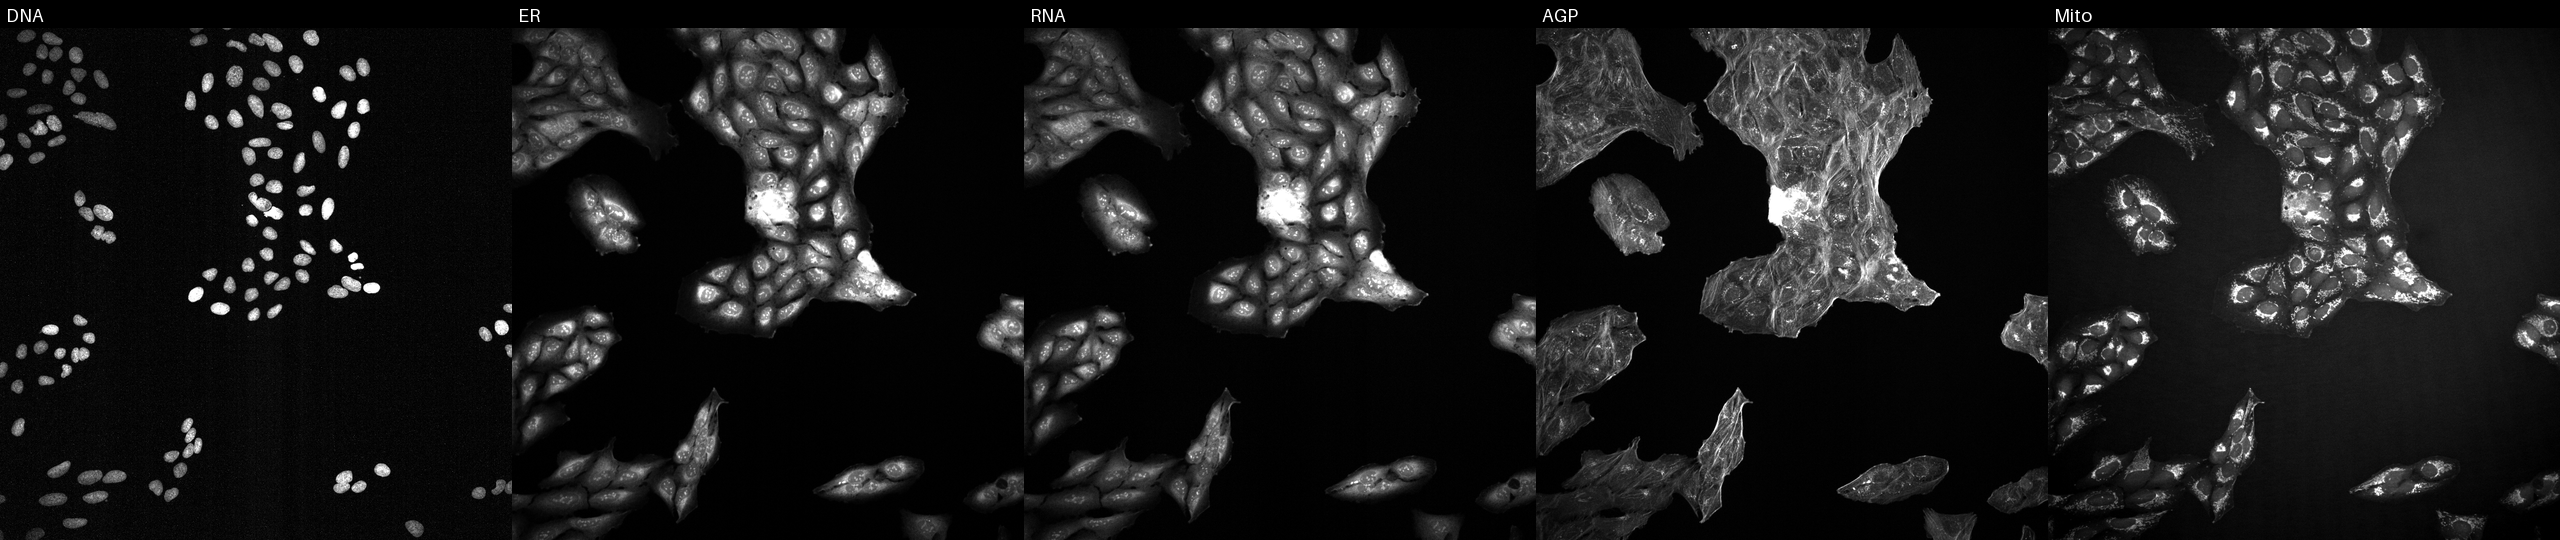
High-content fluorescence microscopy (Cell Painting). Cell line: U2OS. Perturbation: treated with a small-molecule compound. Panels show, left to right, Hoechst 33342, concanavalin A, SYTO 14, phalloidin and WGA, MitoTracker.